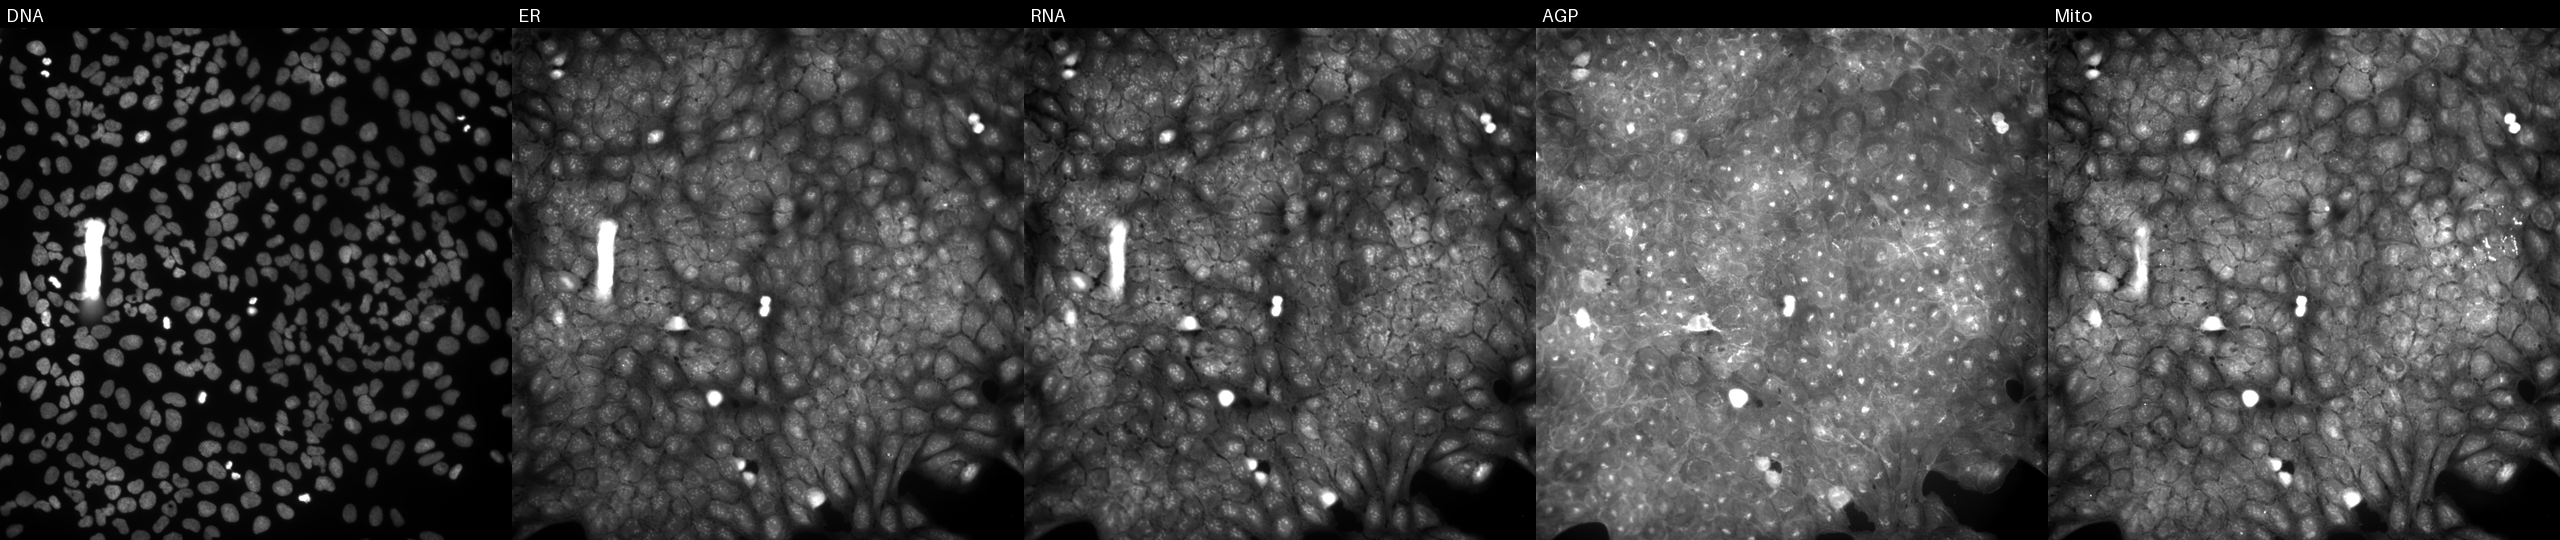
Panels show, left to right, DNA (nuclei); ER (endoplasmic reticulum); RNA (nucleoli and cytoplasmic RNA); AGP (actin cytoskeleton, Golgi, and plasma membrane); Mito (mitochondria). U2OS osteosarcoma cells treated with a small-molecule compound (InChIKey SKBYAYZENHPZOT-UHFFFAOYSA-N) (JUMP id JCP2022_083769). Cell Painting assay, JUMP-CP dataset.